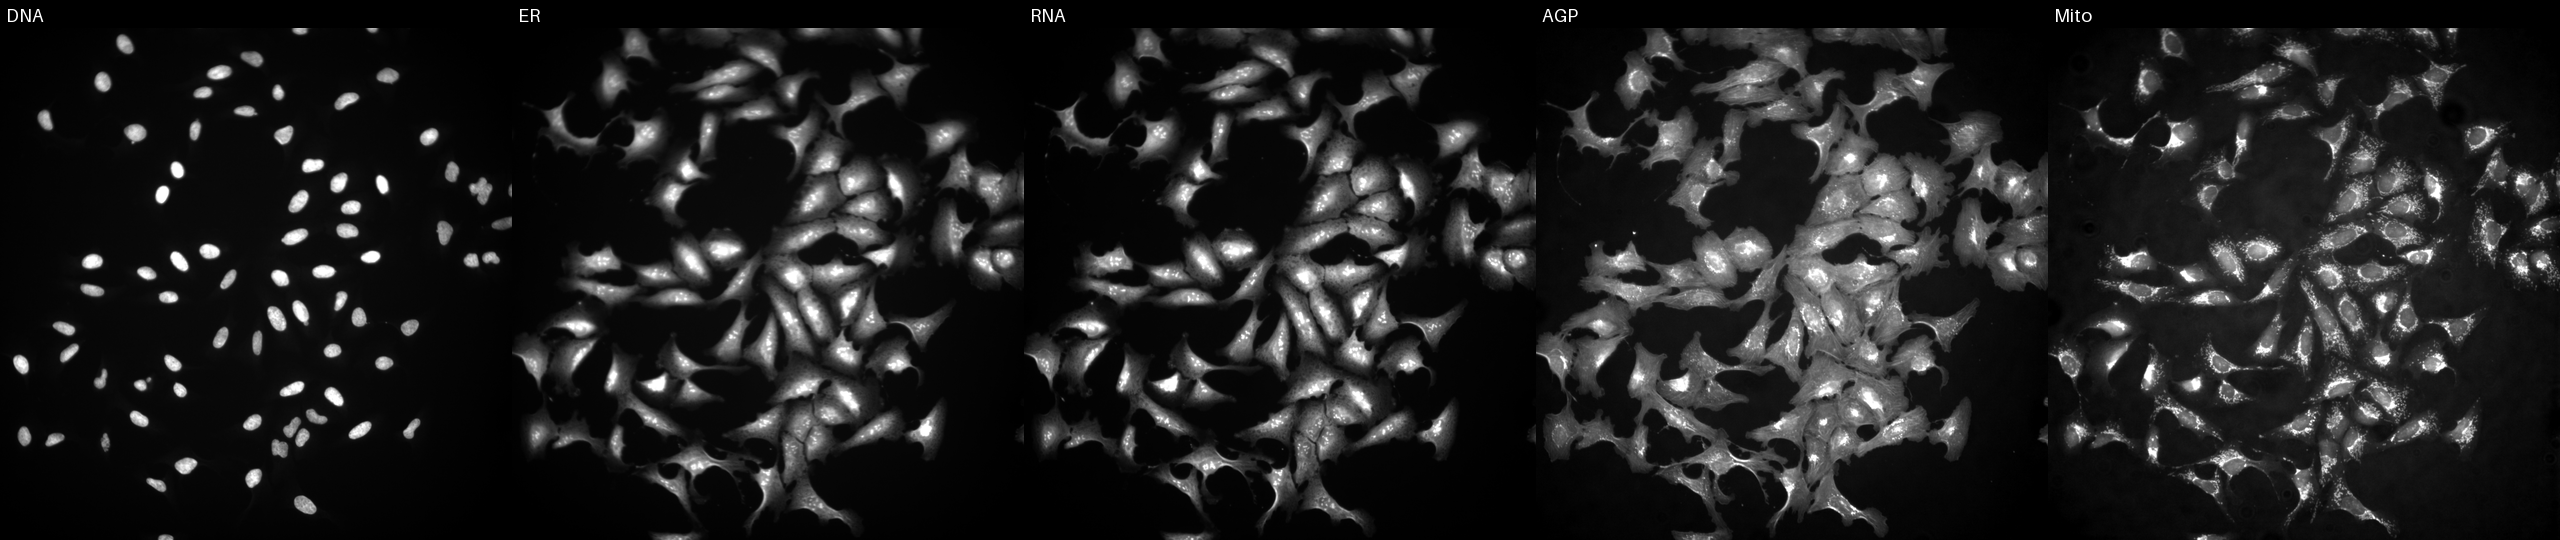
JUMP Cell Painting — ORF plate. U2OS cells with PHF21B overexpressed (ORF) (JUMP id JCP2022_908757). The five panels, left to right, show DNA (nuclei); ER (endoplasmic reticulum); RNA (nucleoli and cytoplasmic RNA); AGP (actin cytoskeleton, Golgi, and plasma membrane); Mito (mitochondria).